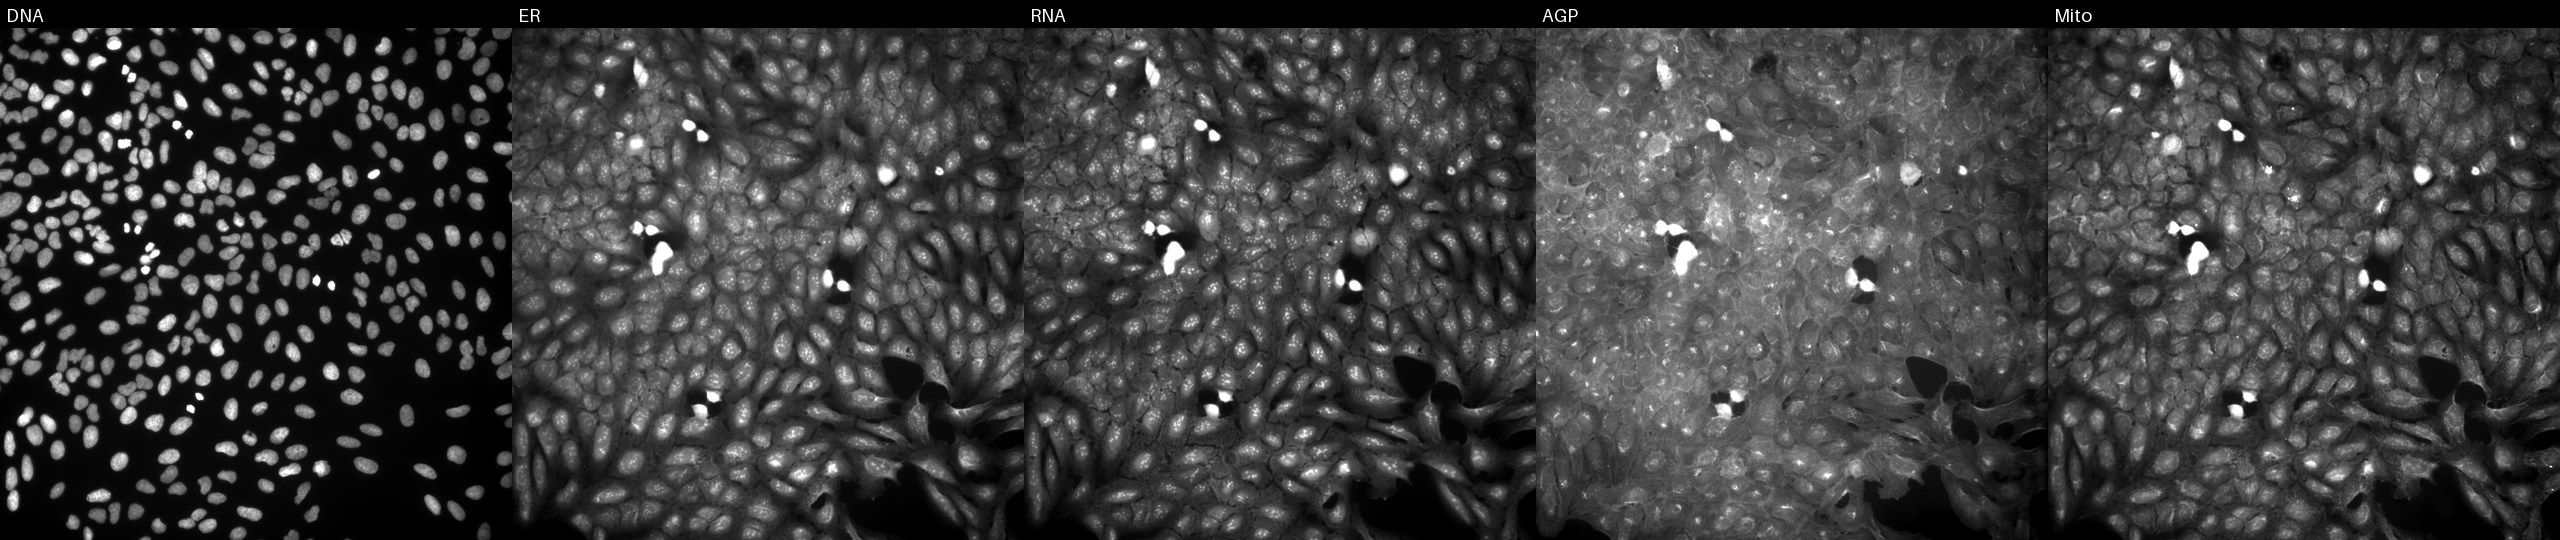
This image strip shows the five Cell Painting channels for a single field of U2OS cells perturbed with a small-molecule compound (InChIKey PHAJRNLHWLJQLC-UHFFFAOYSA-N) (JUMP id JCP2022_068540). Panels show, left to right, DNA, ER, RNA, AGP, and Mito.